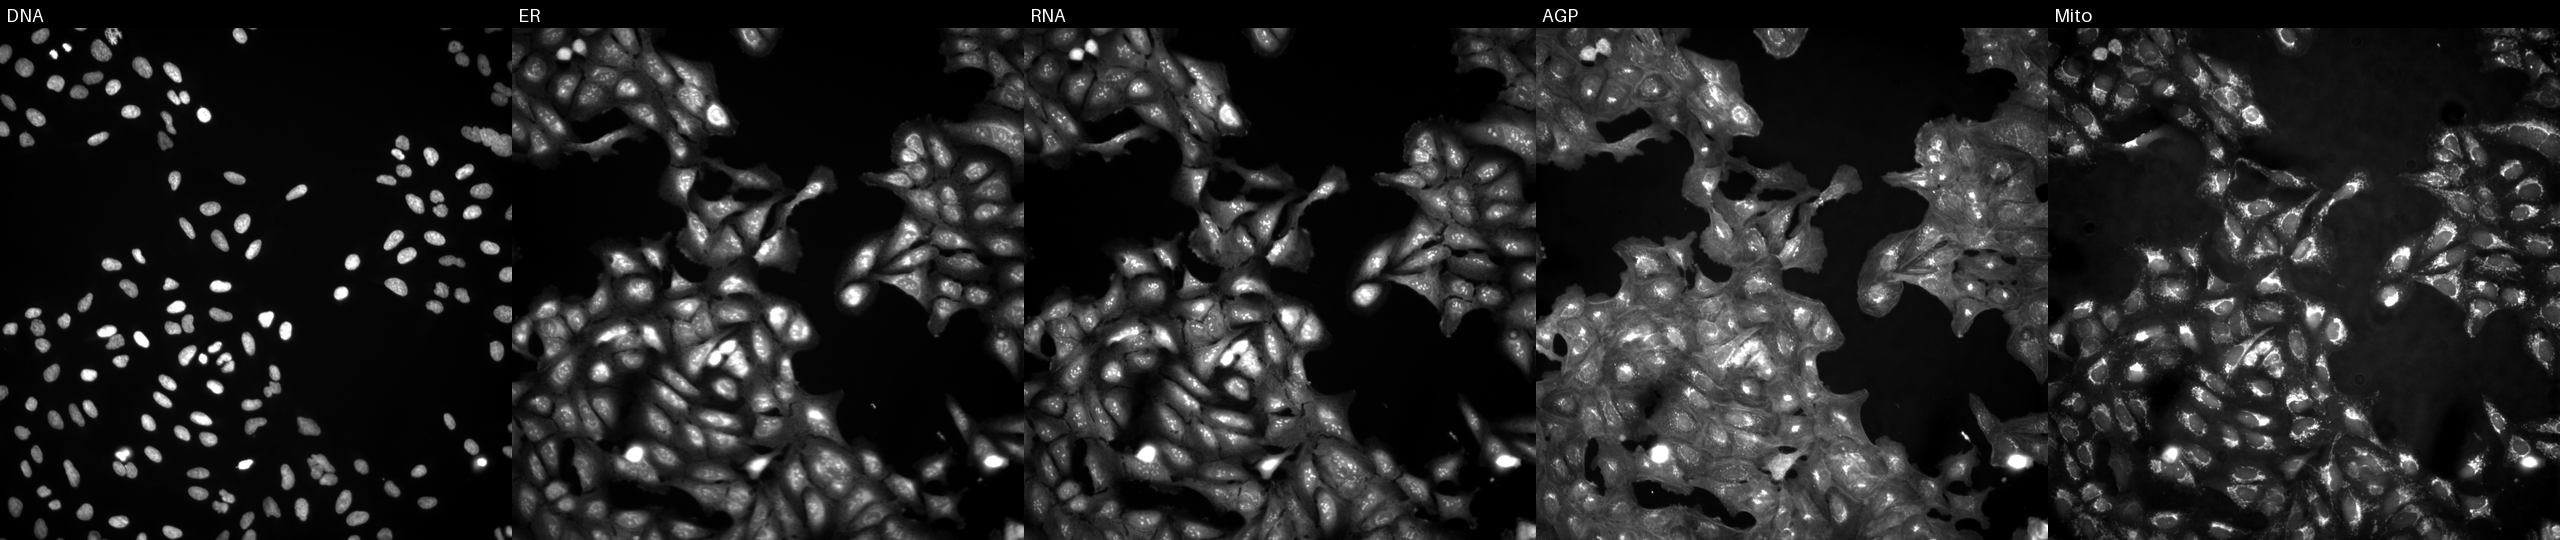
U2OS cells, Cell Painting assay, in an empty control well (no perturbation) (JUMP id JCP2022_999999). Panels show, left to right, DNA (nuclei); ER (endoplasmic reticulum); RNA (nucleoli and cytoplasmic RNA); AGP (actin cytoskeleton, Golgi, and plasma membrane); Mito (mitochondria). Each panel is percentile-stretched 16-bit fluorescence. Source 4, plate BR00123946, well A09.